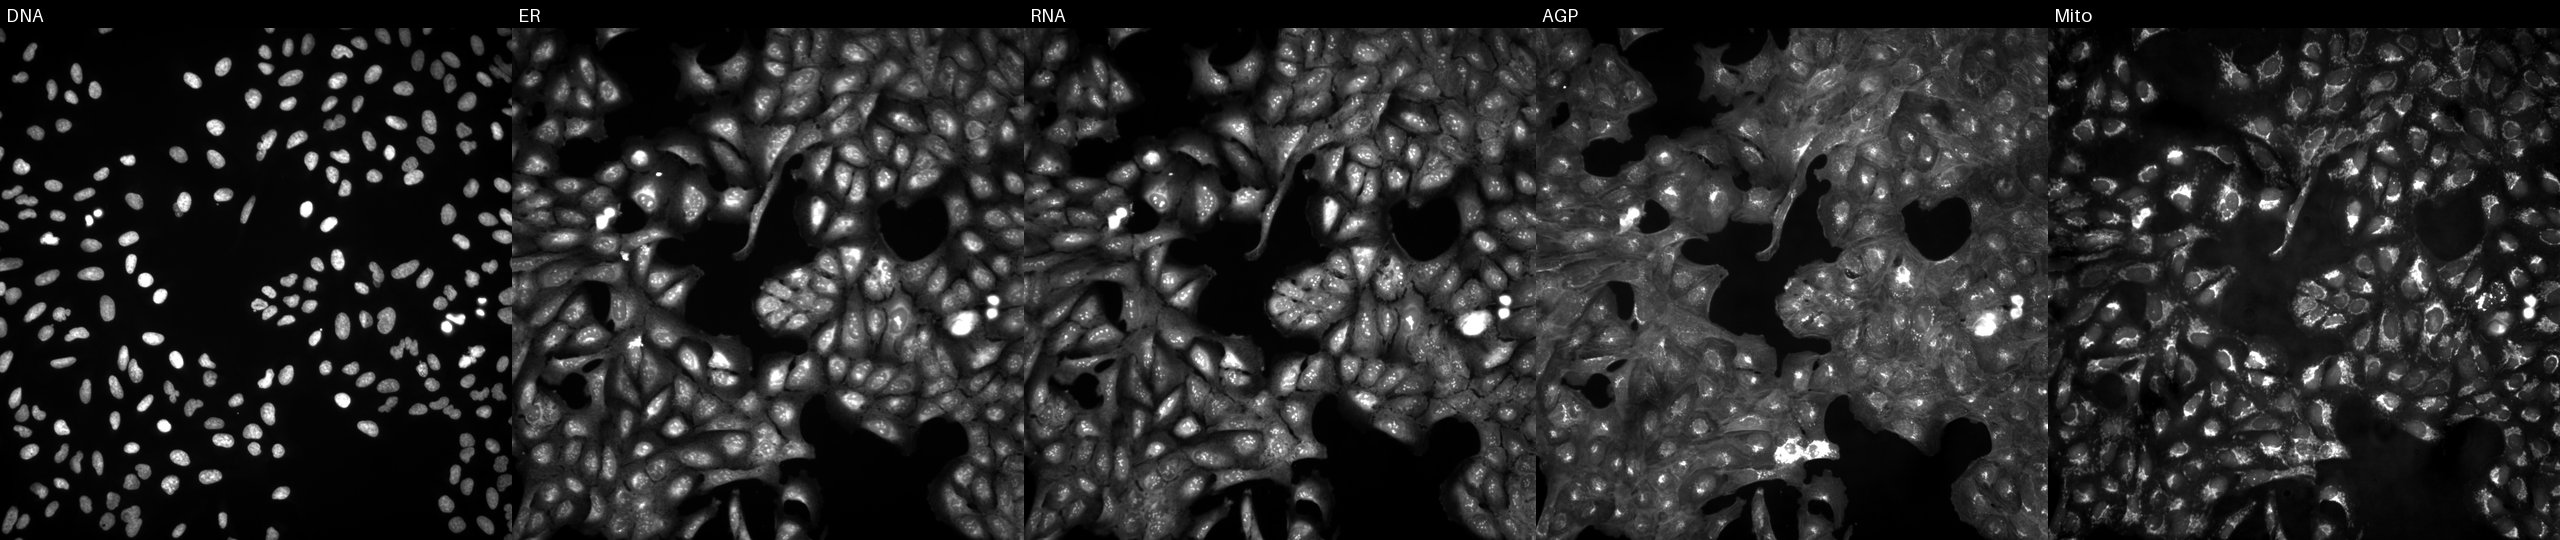
Five-channel Cell Painting image of U2OS cells in an empty control well (no perturbation). Channels (left→right): DNA, ER, RNA, AGP, and Mito.